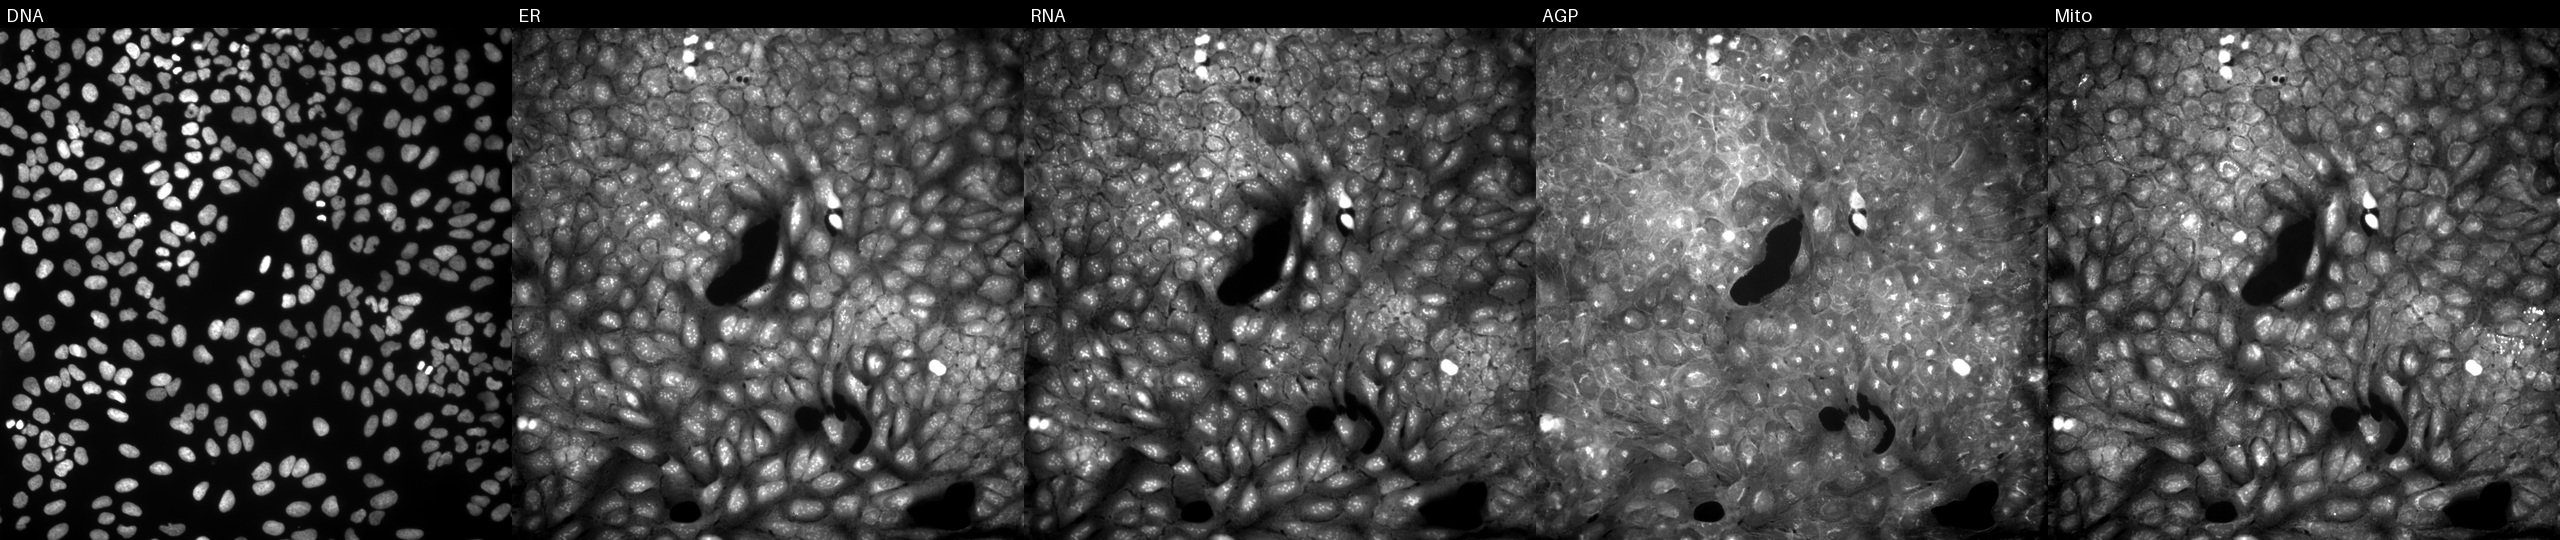
U2OS cells, Cell Painting assay, treated with a small-molecule compound (InChIKey QXDRUASDZUFBGF-UHFFFAOYSA-N). The five panels, left to right, show DNA, ER, RNA, AGP, and Mito. Each panel is percentile-stretched 16-bit fluorescence. Source 9, plate GR00003381, well S21.